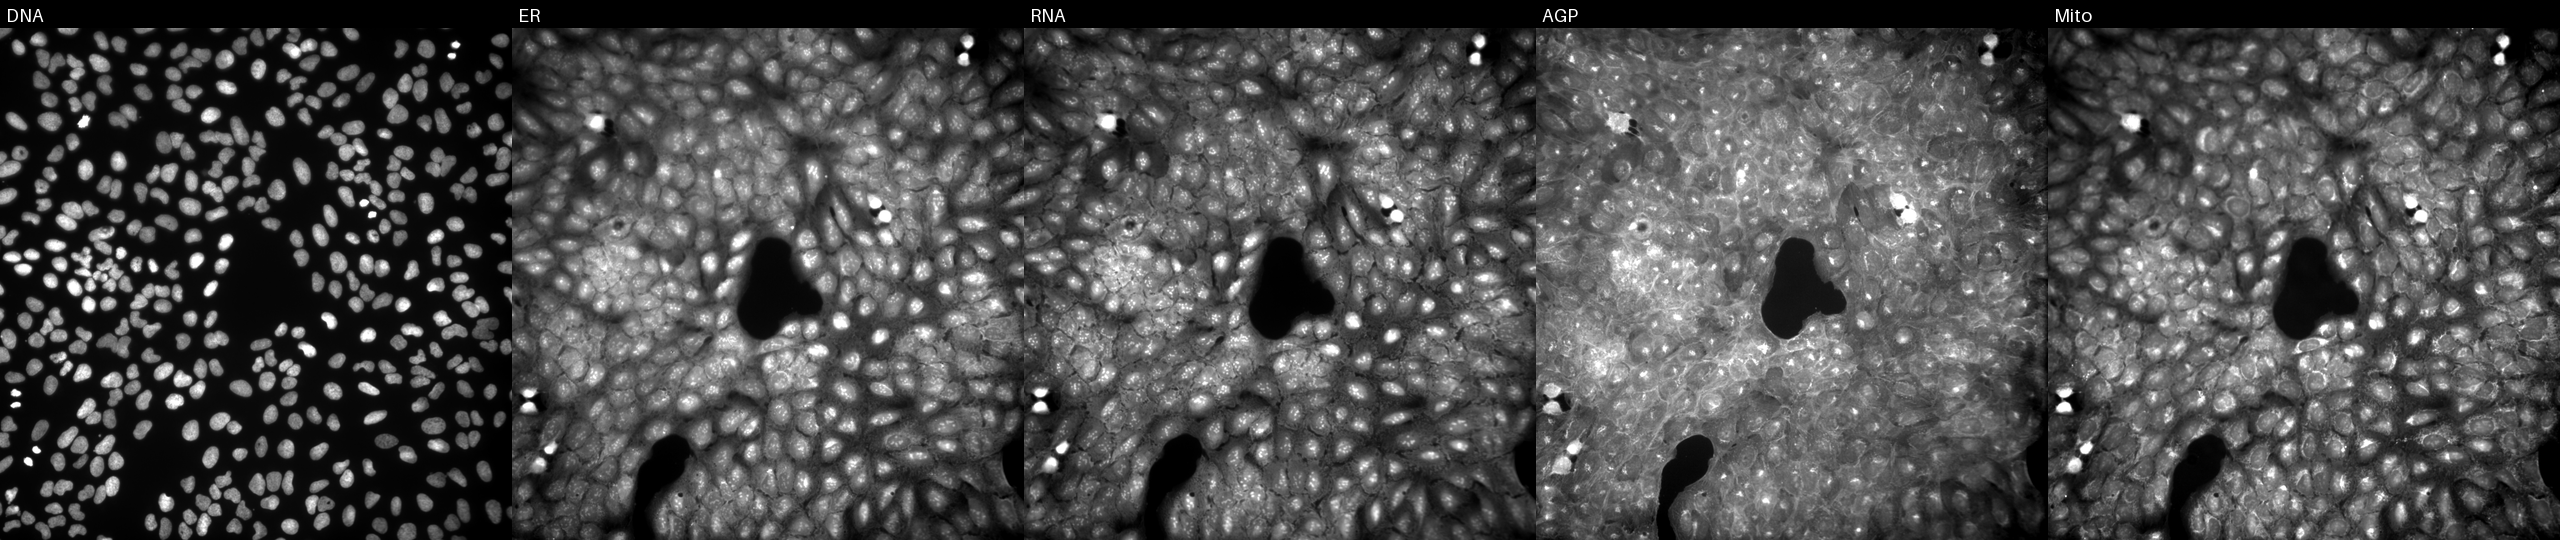
High-content fluorescence microscopy (Cell Painting). Cell line: U2OS. Perturbation: treated with a small-molecule compound (InChIKey WCIVOCKEAKOYBX-UHFFFAOYSA-N) (JUMP id JCP2022_097858). The five panels, left to right, show DNA (nuclei); ER (endoplasmic reticulum); RNA (nucleoli and cytoplasmic RNA); AGP (actin cytoskeleton, Golgi, and plasma membrane); Mito (mitochondria).